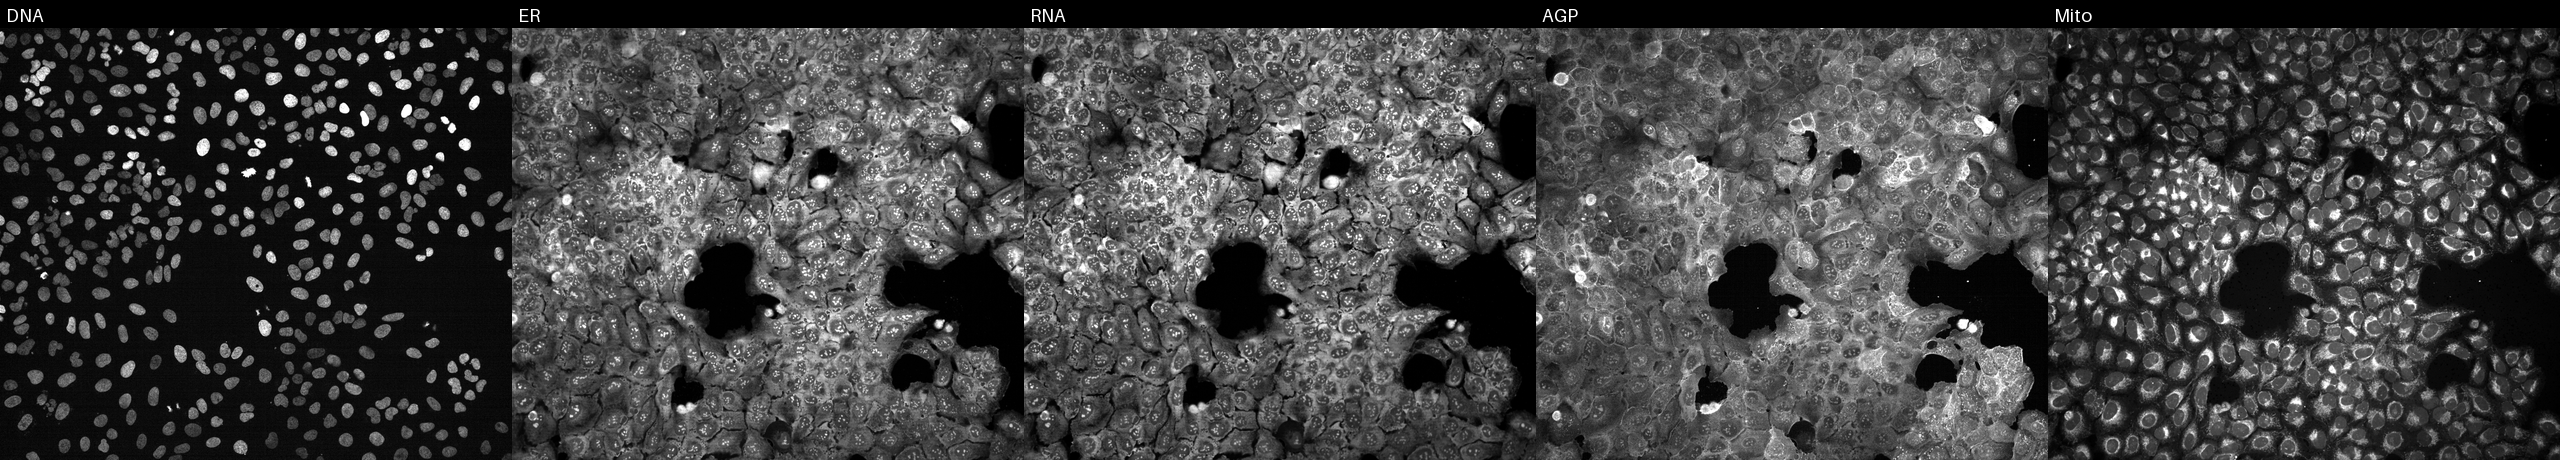
JUMP Cell Painting — CRISPR plate. U2OS cells following CRISPR knockout of RPP14 (JUMP id JCP2022_806105). Panels show, left to right, DNA, ER, RNA, AGP, and Mito.